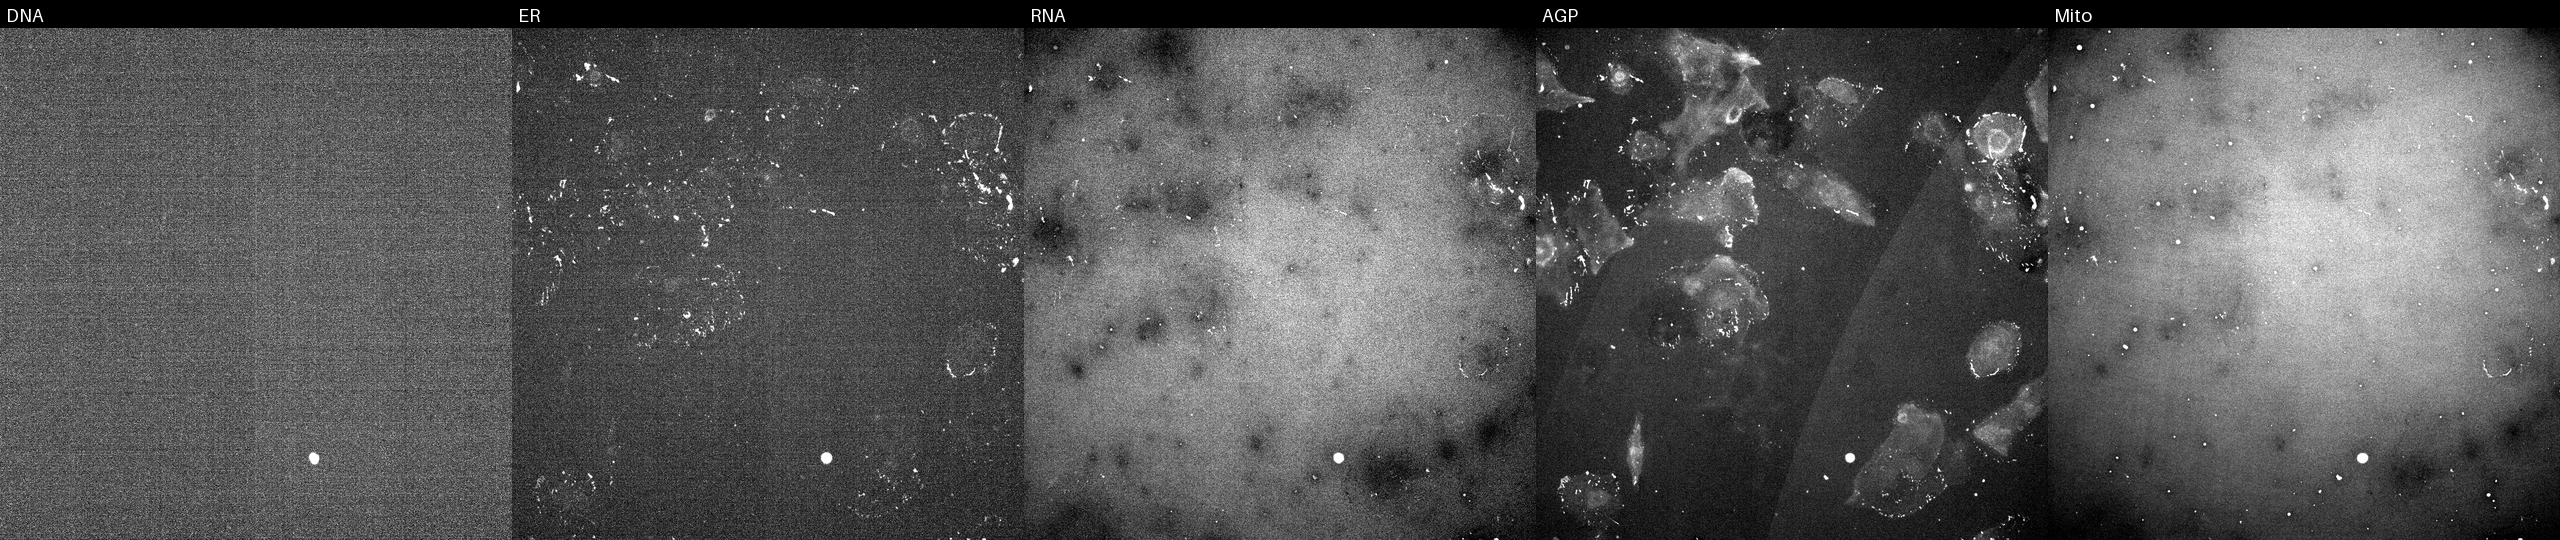
This image strip shows the five Cell Painting channels for a single field of U2OS cells exposed to a small-molecule compound (JUMP id JCP2022_009867). Channels (left→right): DNA, ER, RNA, AGP, and Mito. Source 5, plate ACPJUM032, well P03.